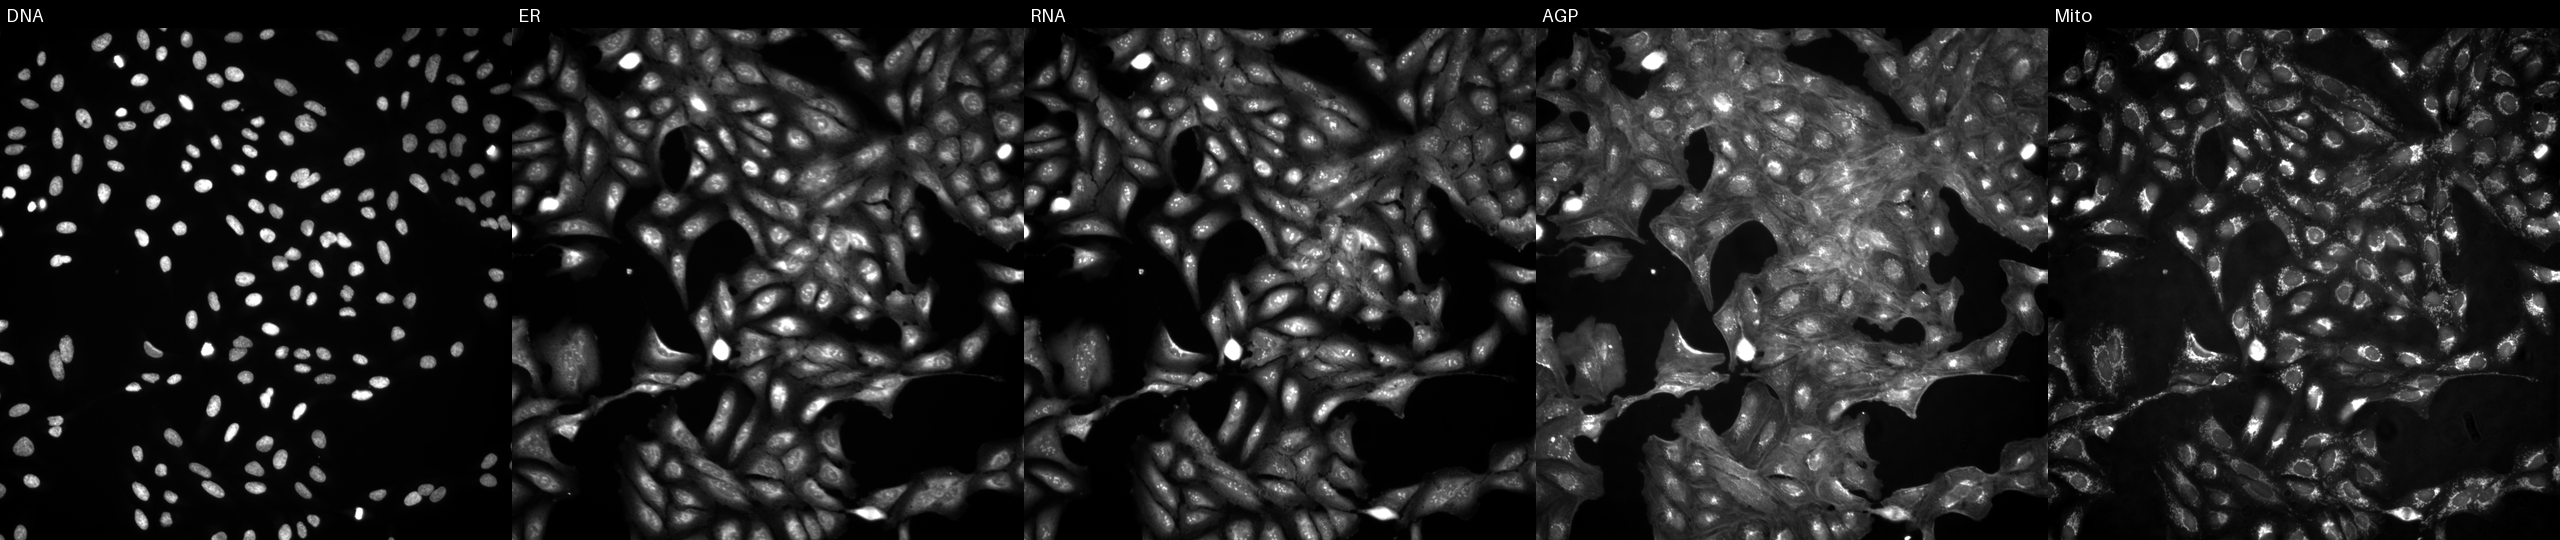
From left to right: DNA, ER, RNA, AGP, and Mito. U2OS osteosarcoma cells untreated (empty-well control). Cell Painting assay, JUMP-CP dataset. Source 4, plate BR00124793, well M14.